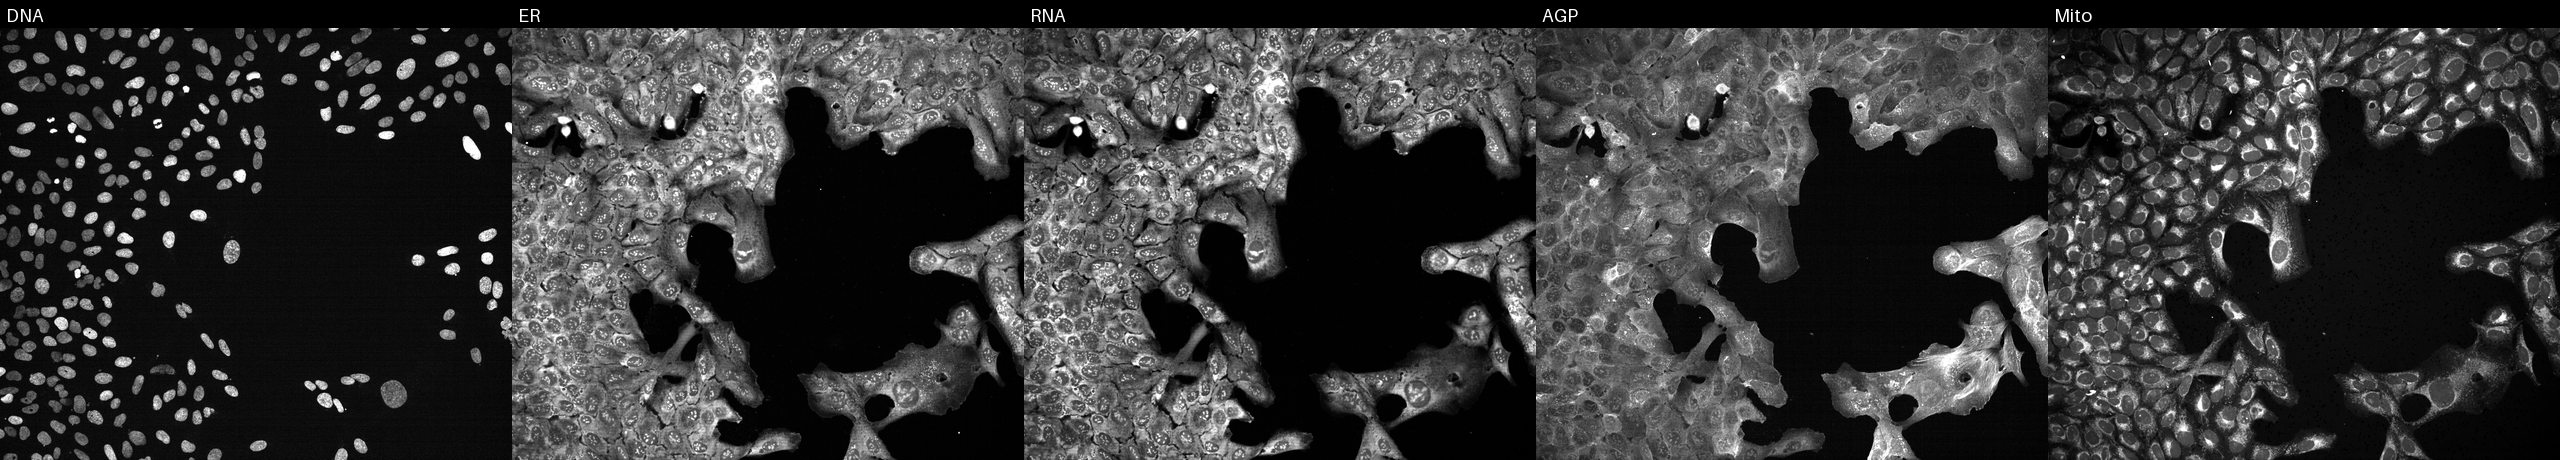
JUMP Cell Painting — CRISPR plate. U2OS cells with GCLM knocked out by CRISPR (JUMP id JCP2022_802643). Channels (left→right): DNA, ER, RNA, AGP, and Mito.